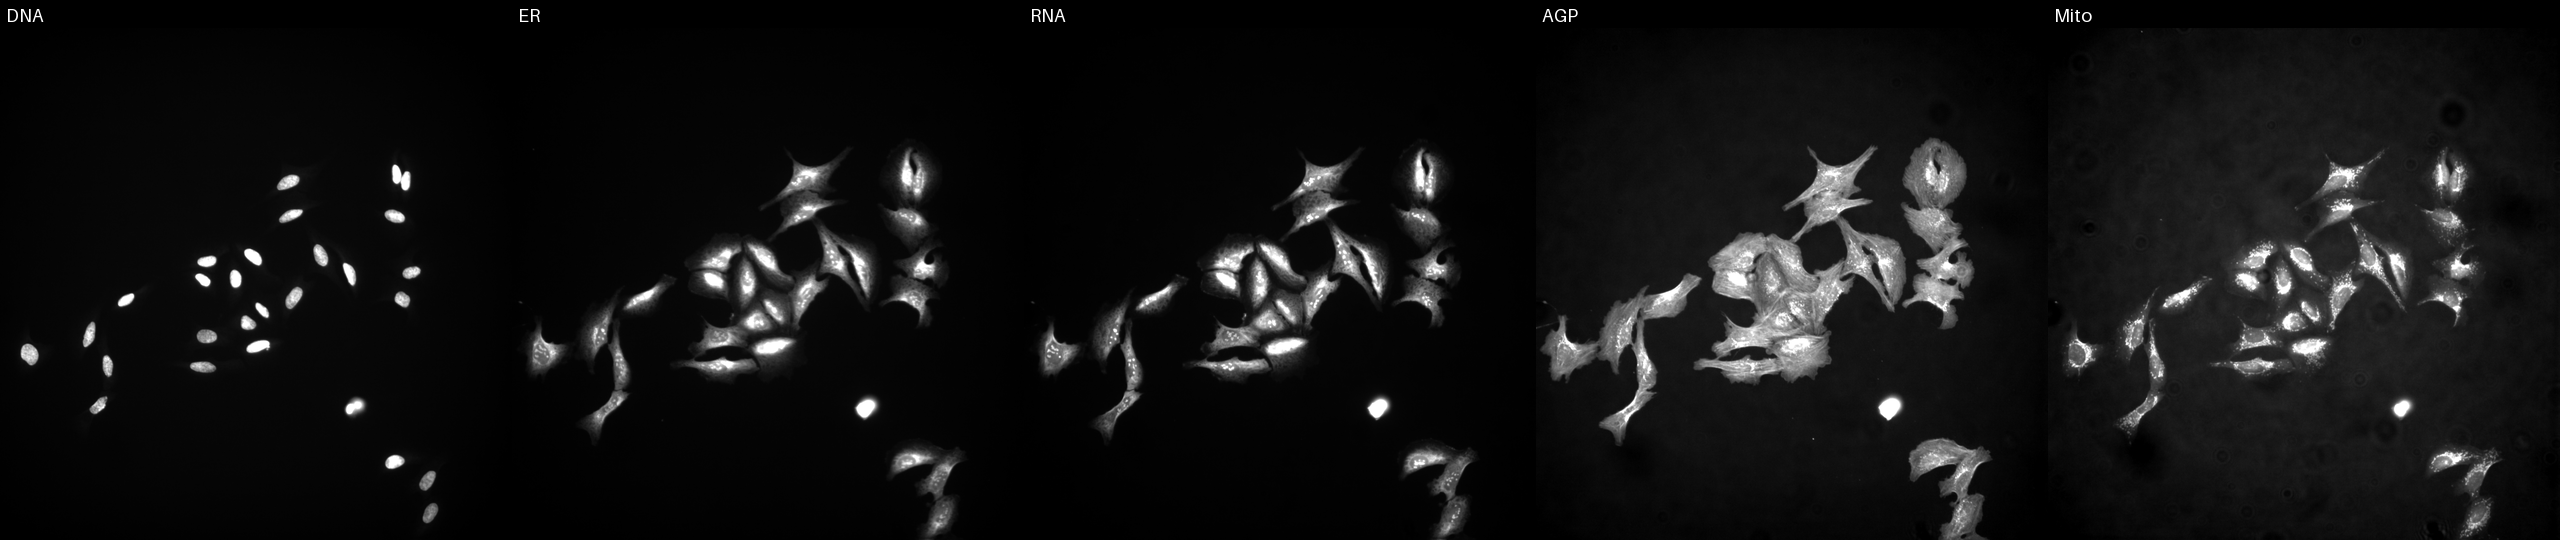
U2OS cells, Cell Painting assay, overexpressing HSPH1 via ORF transduction (JUMP id JCP2022_902369). Panels show, left to right, DNA (nuclei); ER (endoplasmic reticulum); RNA (nucleoli and cytoplasmic RNA); AGP (actin cytoskeleton, Golgi, and plasma membrane); Mito (mitochondria). Each panel is percentile-stretched 16-bit fluorescence. Source 4, plate BR00124784, well M10.